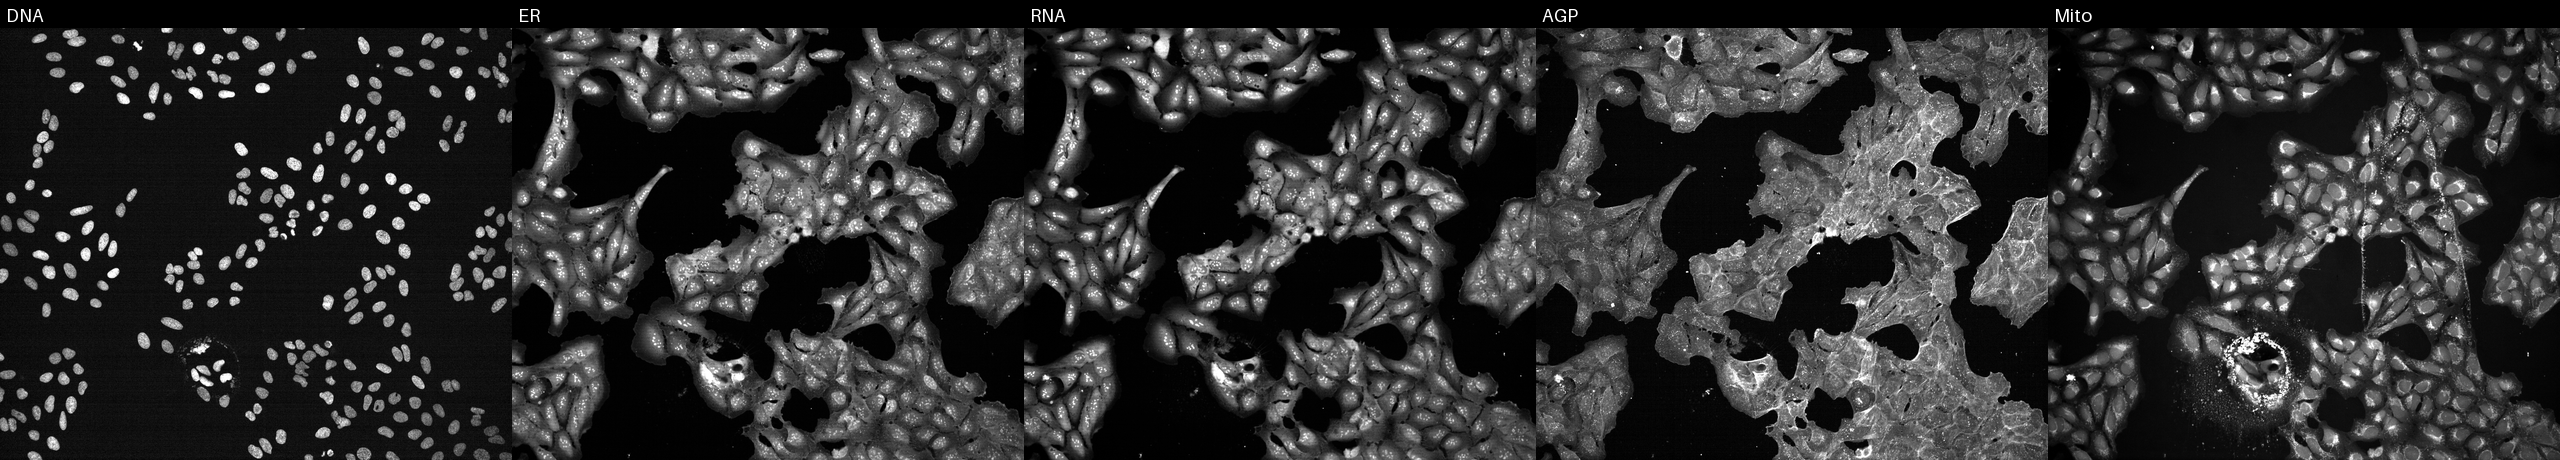
Five-channel Cell Painting image of U2OS cells treated with DMSO vehicle only (negative control) (JUMP id JCP2022_033924). From left to right: Hoechst 33342, concanavalin A, SYTO 14, phalloidin and WGA, MitoTracker.